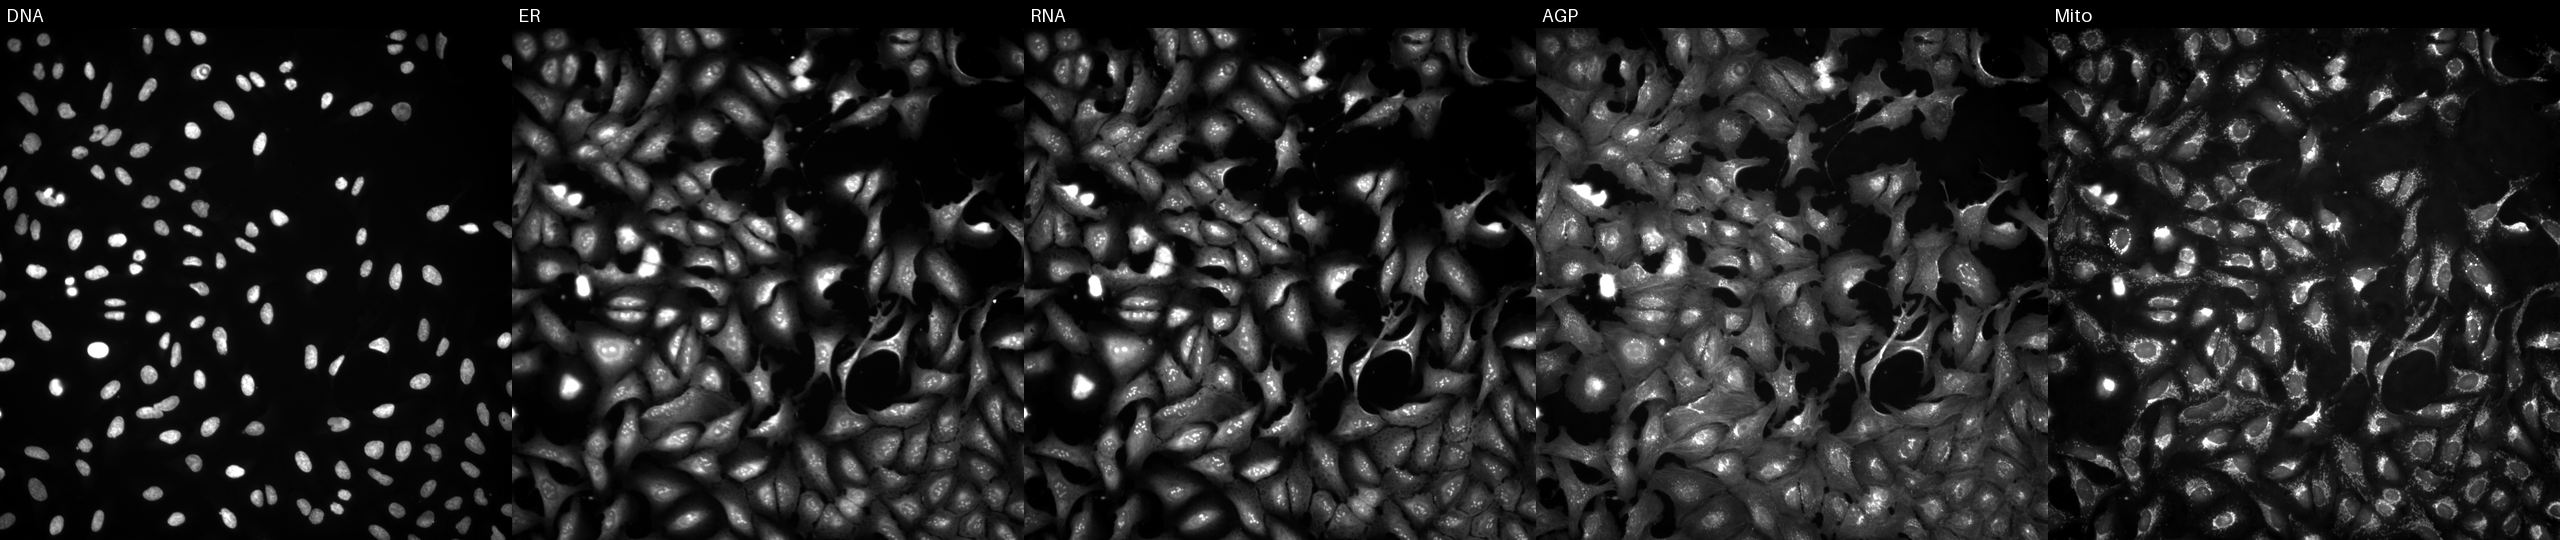
This image strip shows the five Cell Painting channels for a single field of U2OS cells with ALG2 overexpressed (ORF) (JUMP id JCP2022_912036). The five panels, left to right, show DNA, ER, RNA, AGP, and Mito. Source 4, plate BR00124787, well D02.